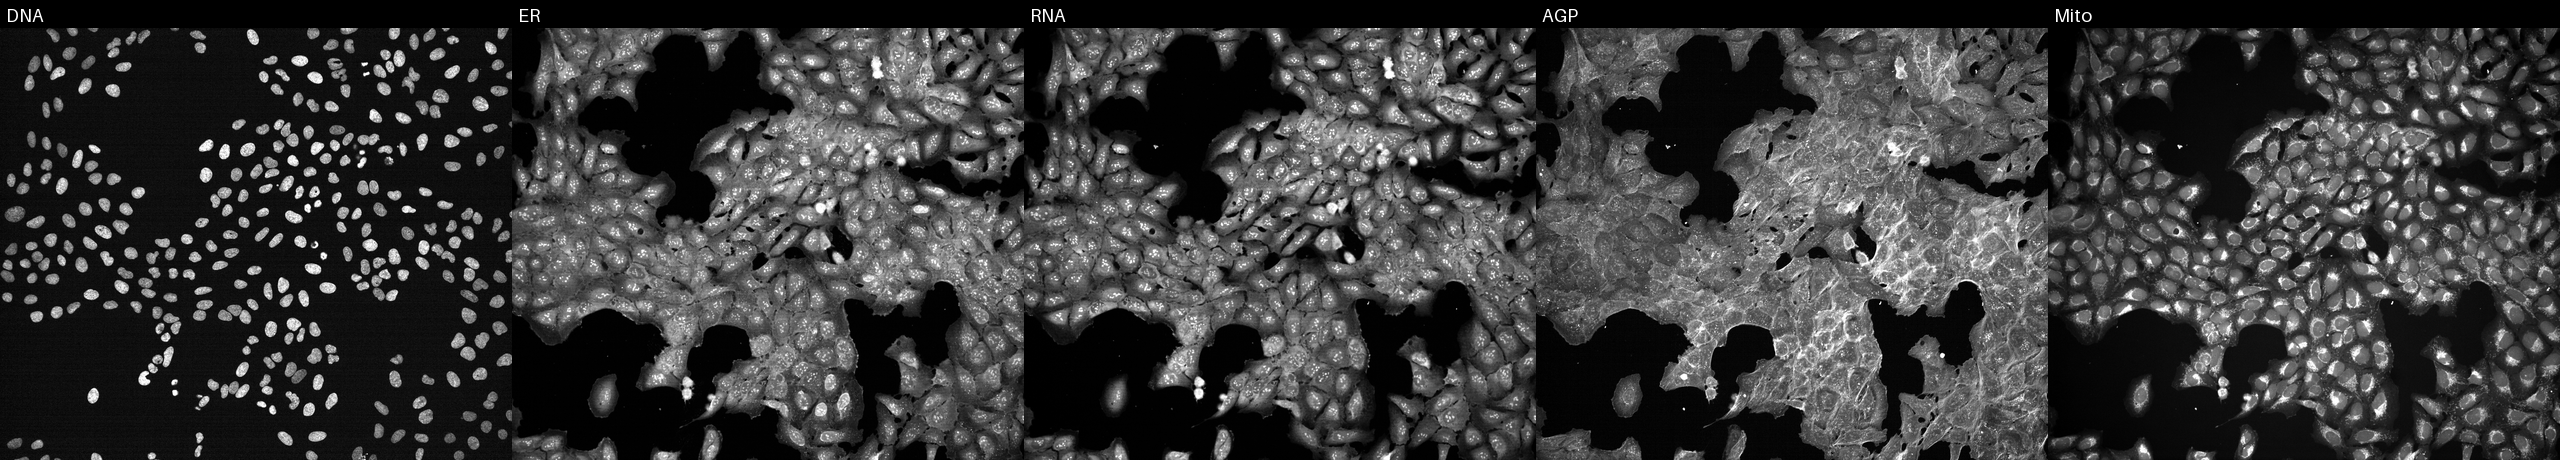
Five-channel Cell Painting image of U2OS cells perturbed with a small-molecule compound (InChIKey QIHBWVVVRYYYRO-UHFFFAOYSA-N). Channels (left→right): DNA (nuclei); ER (endoplasmic reticulum); RNA (nucleoli and cytoplasmic RNA); AGP (actin cytoskeleton, Golgi, and plasma membrane); Mito (mitochondria).